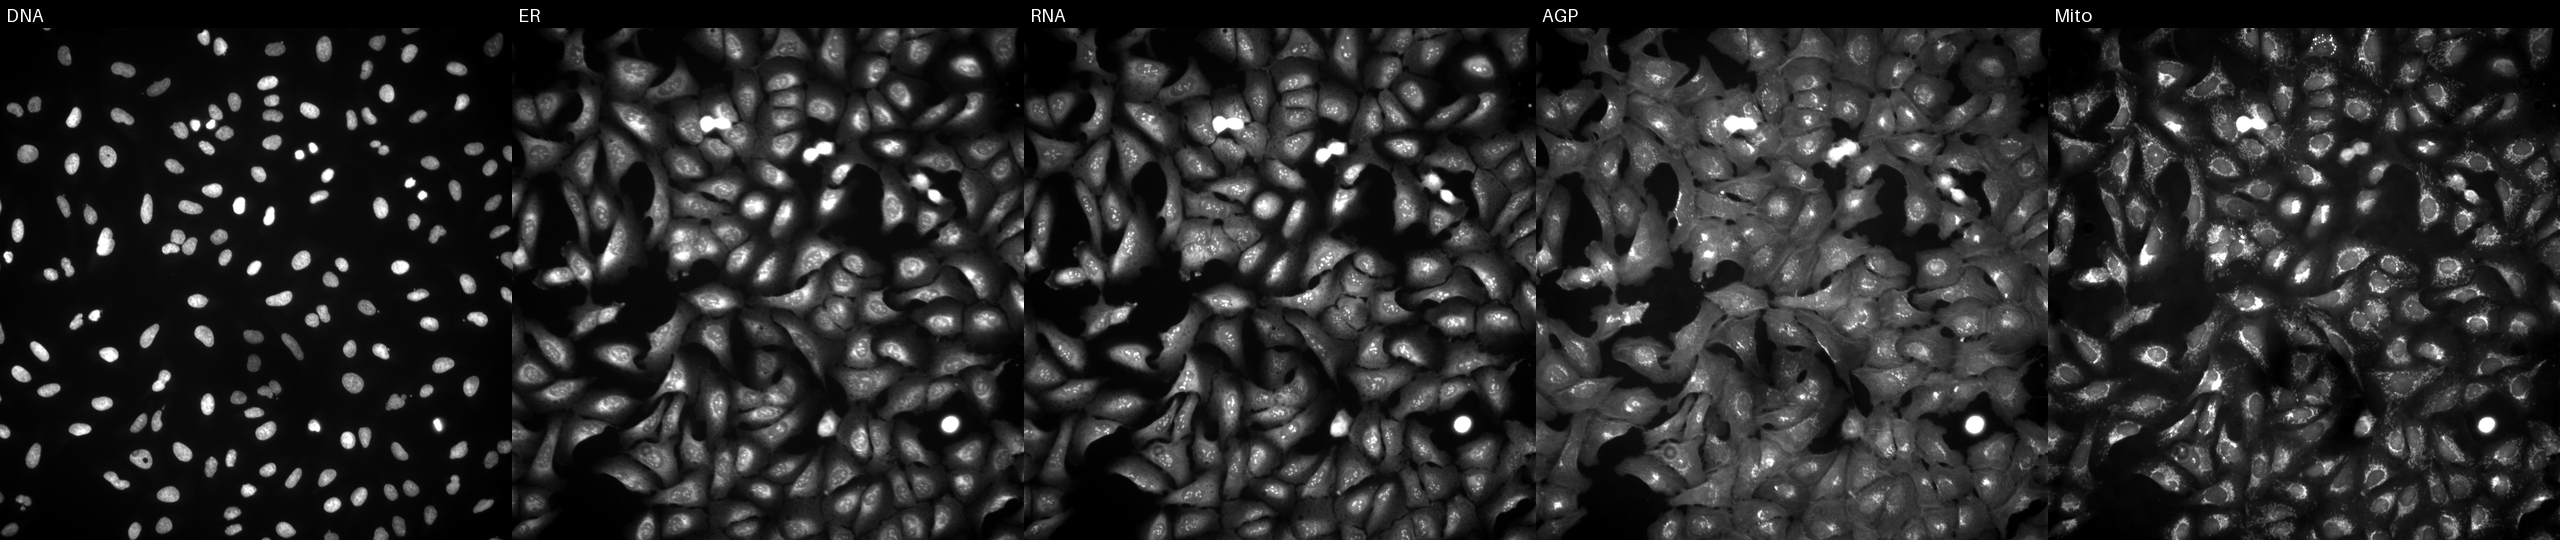
Channels (left→right): DNA (nuclei); ER (endoplasmic reticulum); RNA (nucleoli and cytoplasmic RNA); AGP (actin cytoskeleton, Golgi, and plasma membrane); Mito (mitochondria). U2OS osteosarcoma cells transduced with an ORF construct for FBRS. Cell Painting assay, JUMP-CP dataset. Source 4, plate BR00124790, well B13.